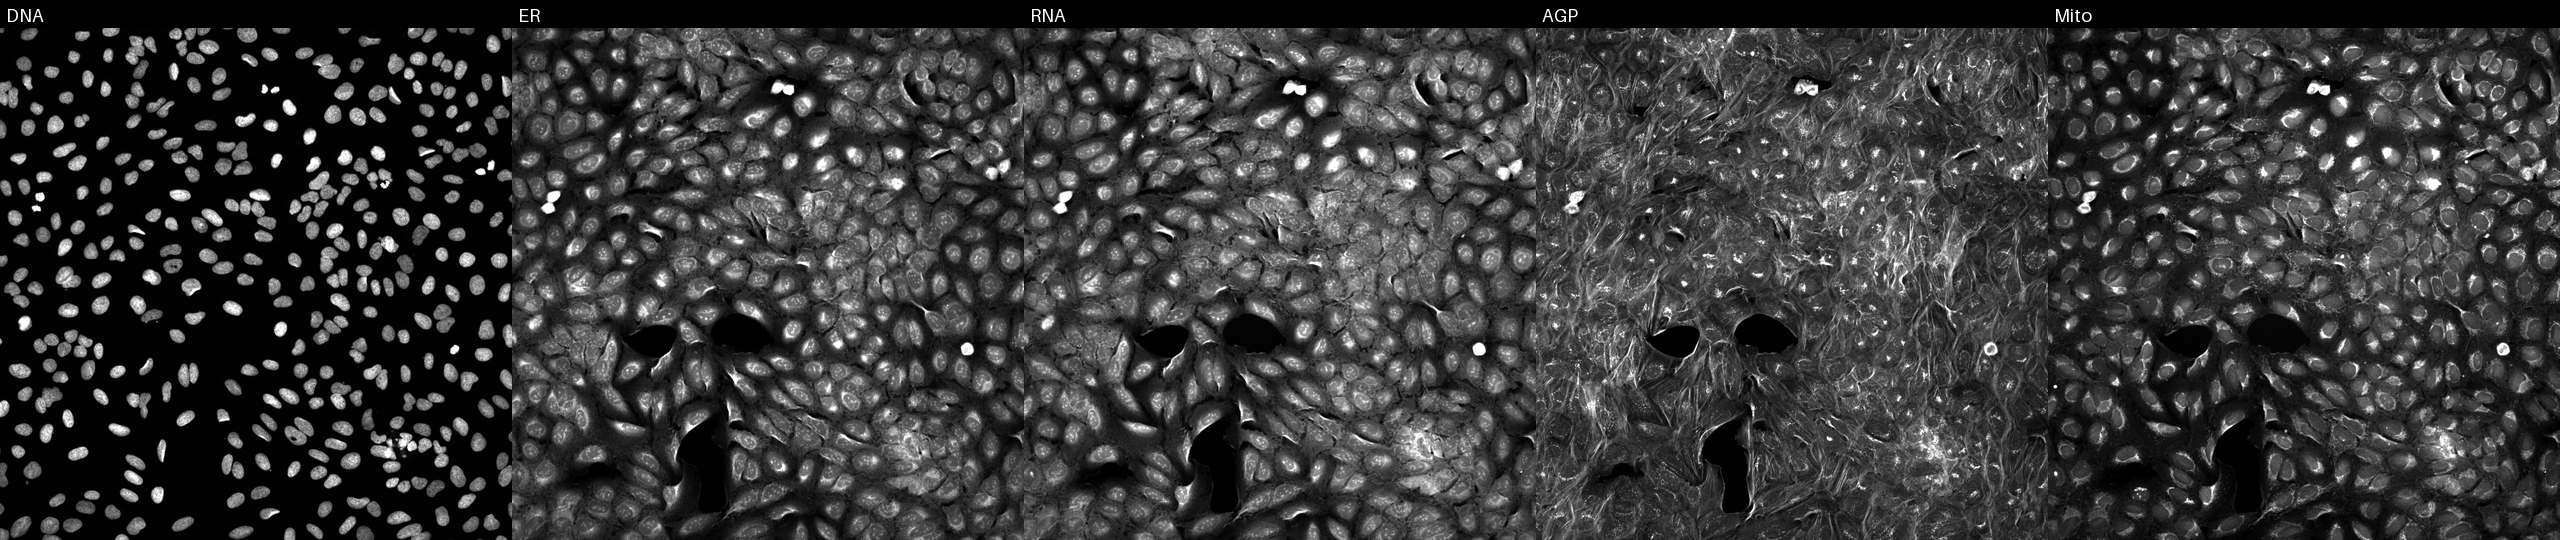
The five panels, left to right, show DNA, ER, RNA, AGP, and Mito. U2OS osteosarcoma cells treated with a small-molecule compound (InChIKey SVMHYHIZWOJKDL-UHFFFAOYSA-N) (JUMP id JCP2022_085892). Cell Painting assay, JUMP-CP dataset.